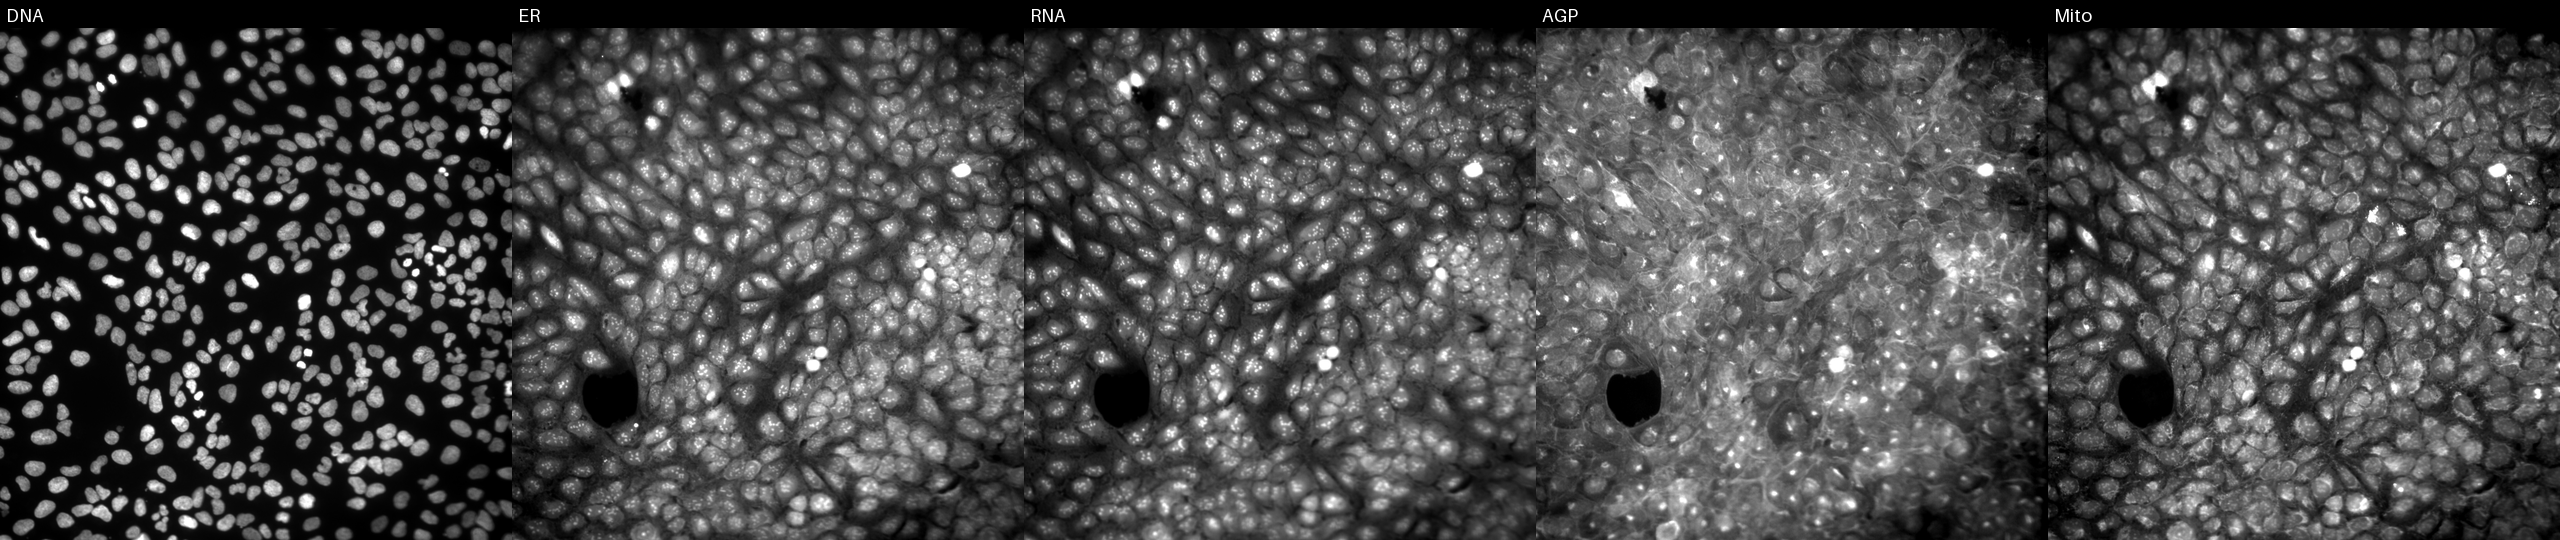
From left to right: Hoechst 33342, concanavalin A, SYTO 14, phalloidin and WGA, MitoTracker. U2OS osteosarcoma cells exposed to a small-molecule compound [SMILES: O=c1oc2cc(O)ccc2cc1-c1nc2ccccc2s1]. Cell Painting assay, JUMP-CP dataset. Source 9, plate GR00003382, well AC31.